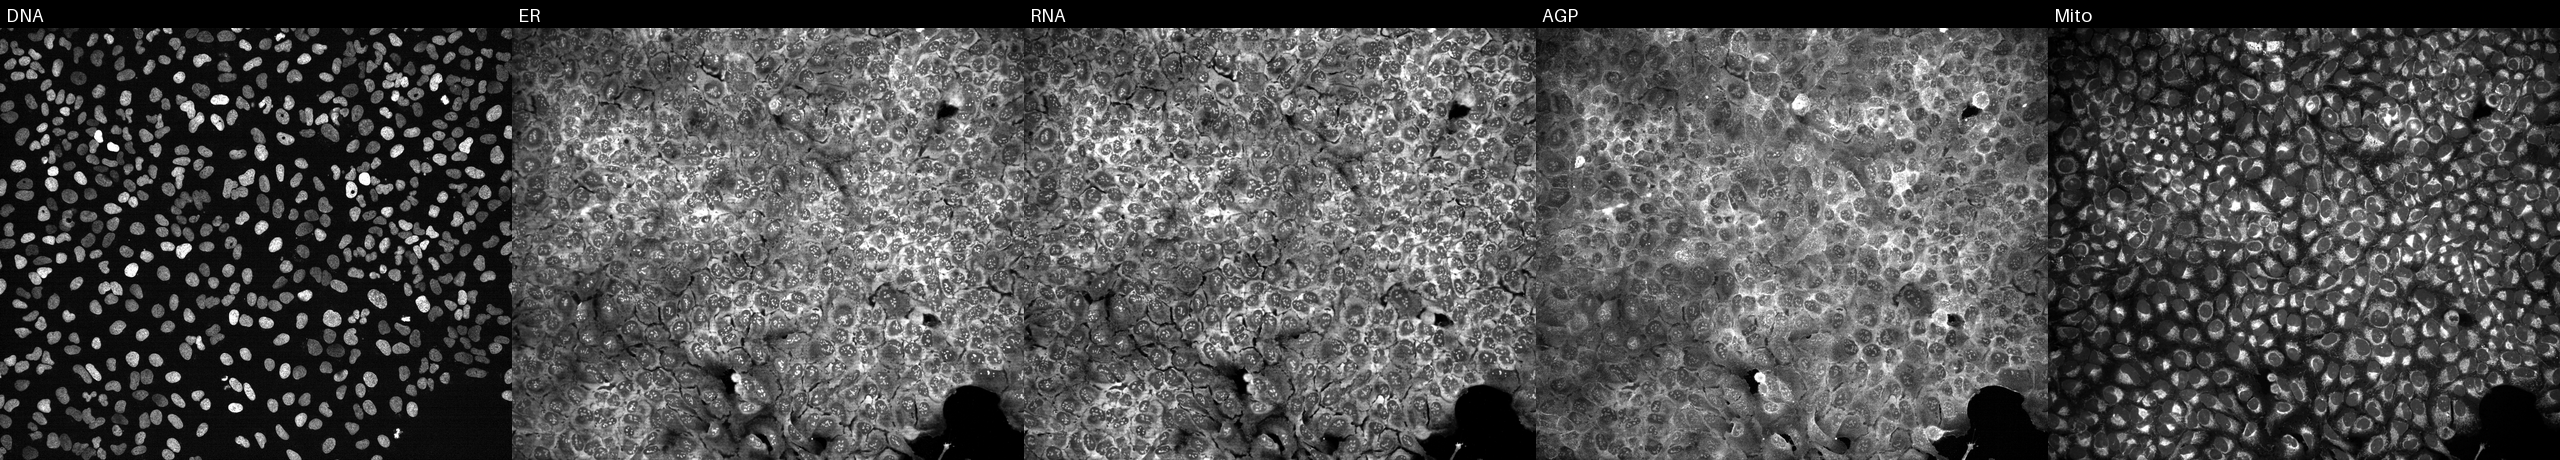
JUMP Cell Painting — CRISPR plate. U2OS cells following CRISPR knockout of SLC12A4. Panels show, left to right, DNA, ER, RNA, AGP, and Mito.